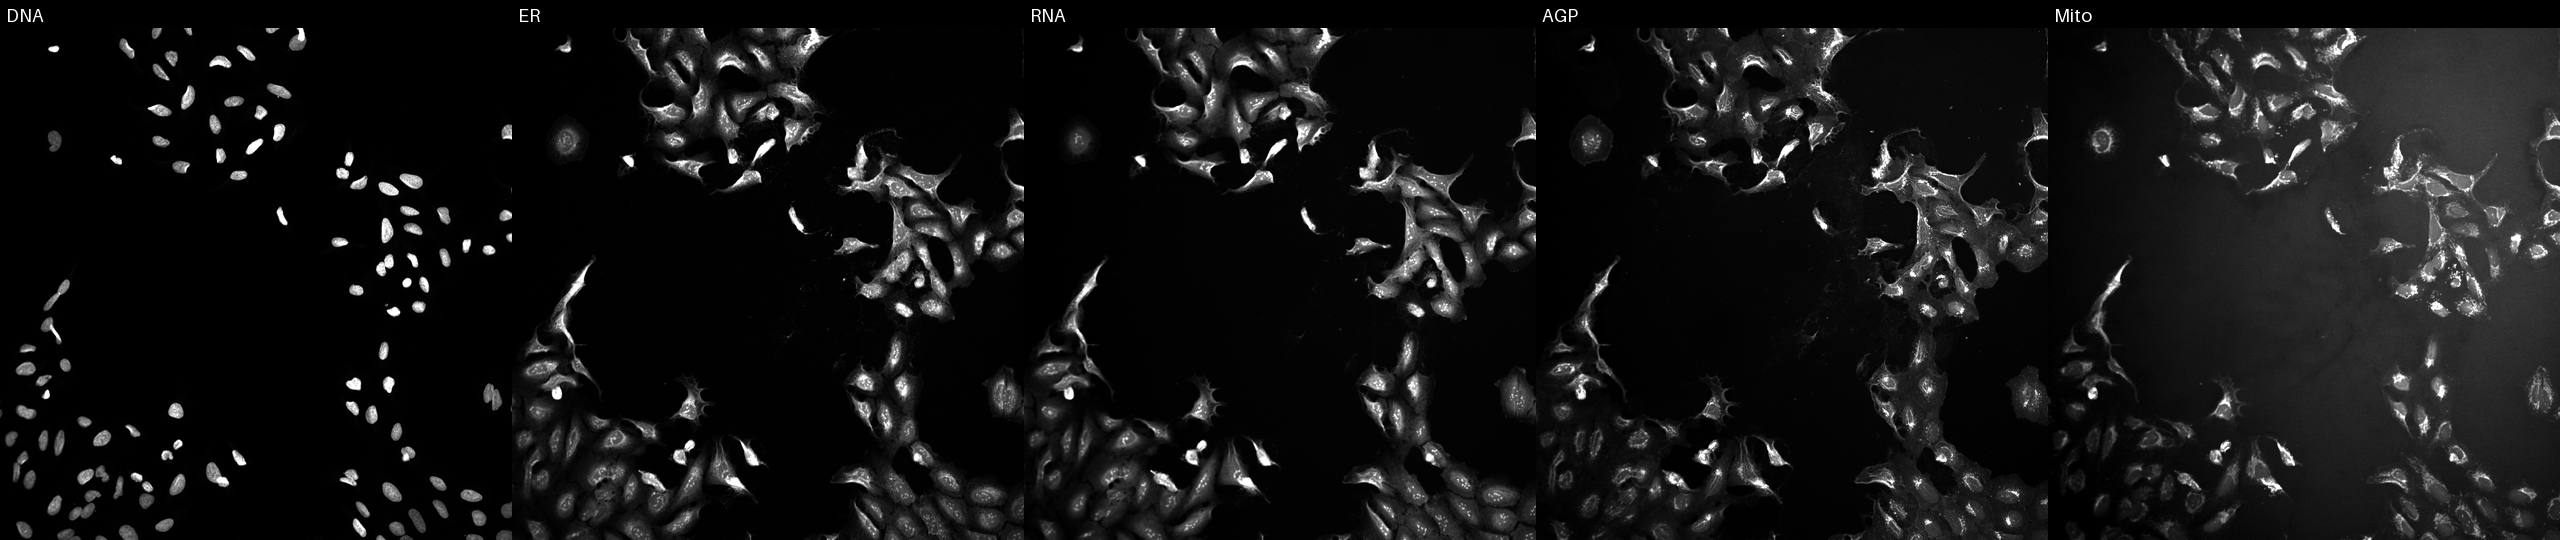
U2OS cells, Cell Painting assay, treated with a small-molecule compound (InChIKey RONQPWQYDRPRGG-UHFFFAOYSA-N) (JUMP id JCP2022_079715). From left to right: Hoechst 33342, concanavalin A, SYTO 14, phalloidin and WGA, MitoTracker. Each panel is percentile-stretched 16-bit fluorescence. Source 10, plate Dest210803-153958, well H19.